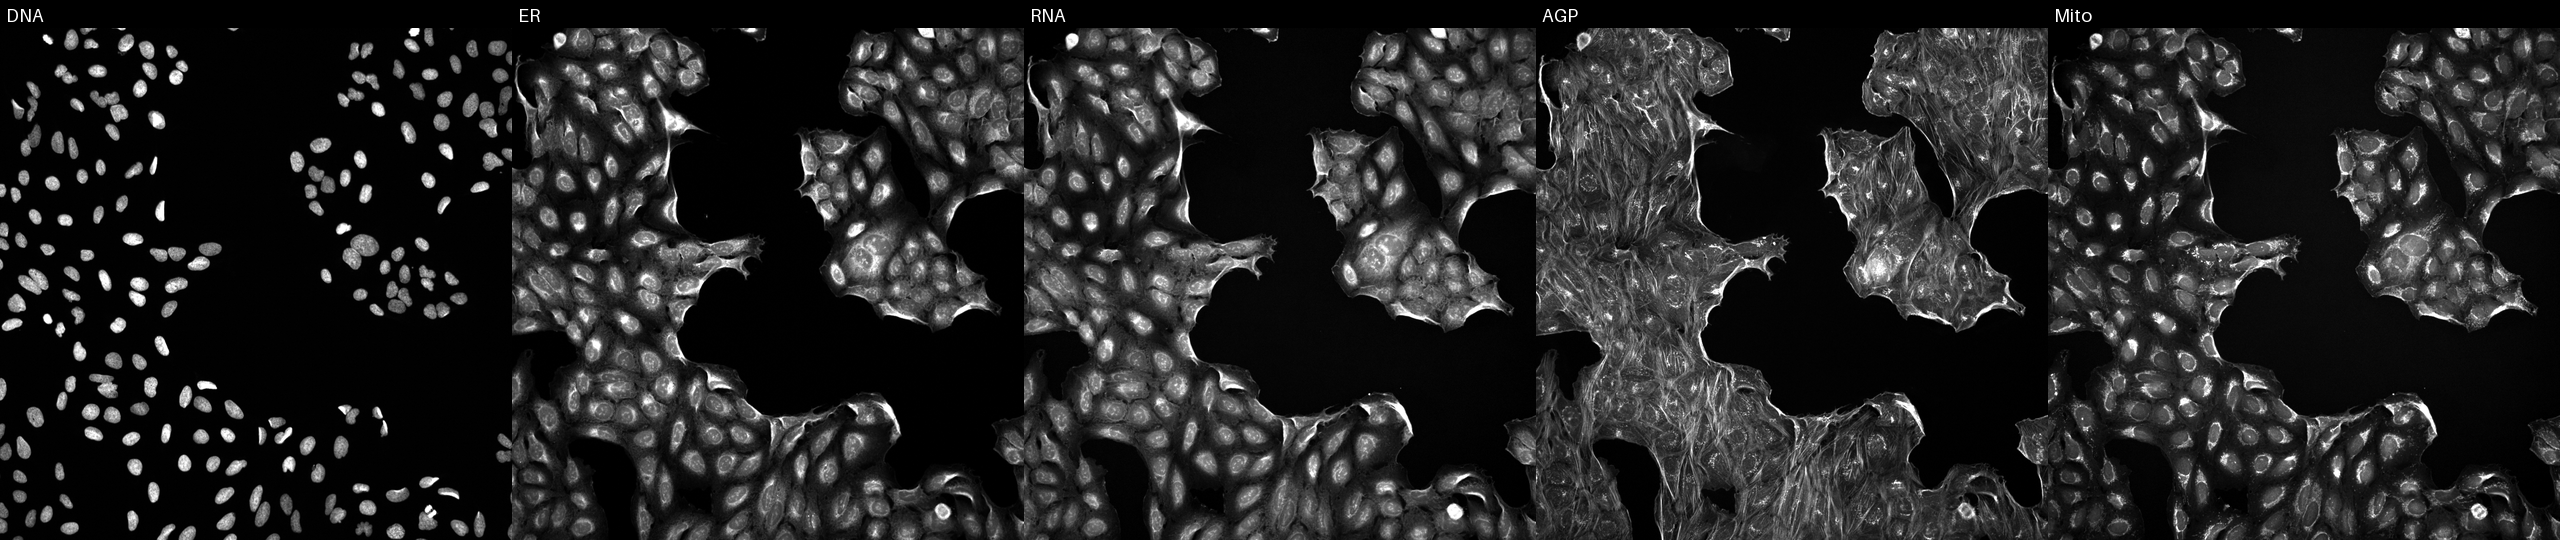
This image strip shows the five Cell Painting channels for a single field of U2OS cells perturbed with a small-molecule compound (InChIKey DSLRVRBSNLHVBH-UHFFFAOYSA-N) [SMILES: OCc1ccc(CO)o1]. Panels show, left to right, DNA, ER, RNA, AGP, and Mito. Source 5, plate ACPJUM012, well H03.